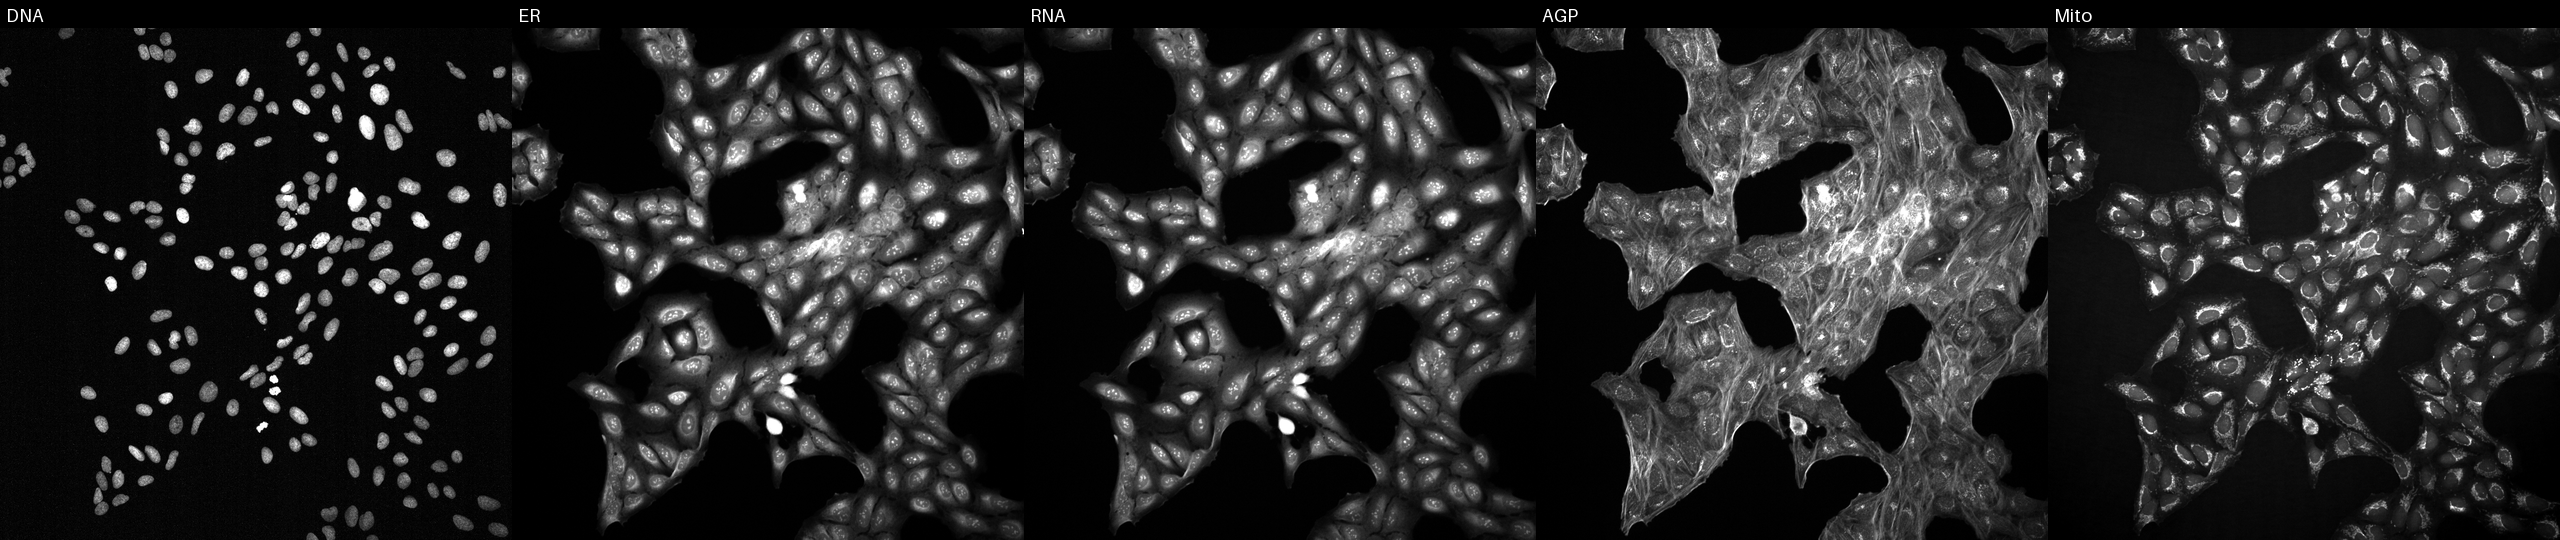
High-content fluorescence microscopy (Cell Painting). Cell line: U2OS. Perturbation: perturbed with a small-molecule compound. Channels (left→right): Hoechst 33342, concanavalin A, SYTO 14, phalloidin and WGA, MitoTracker.